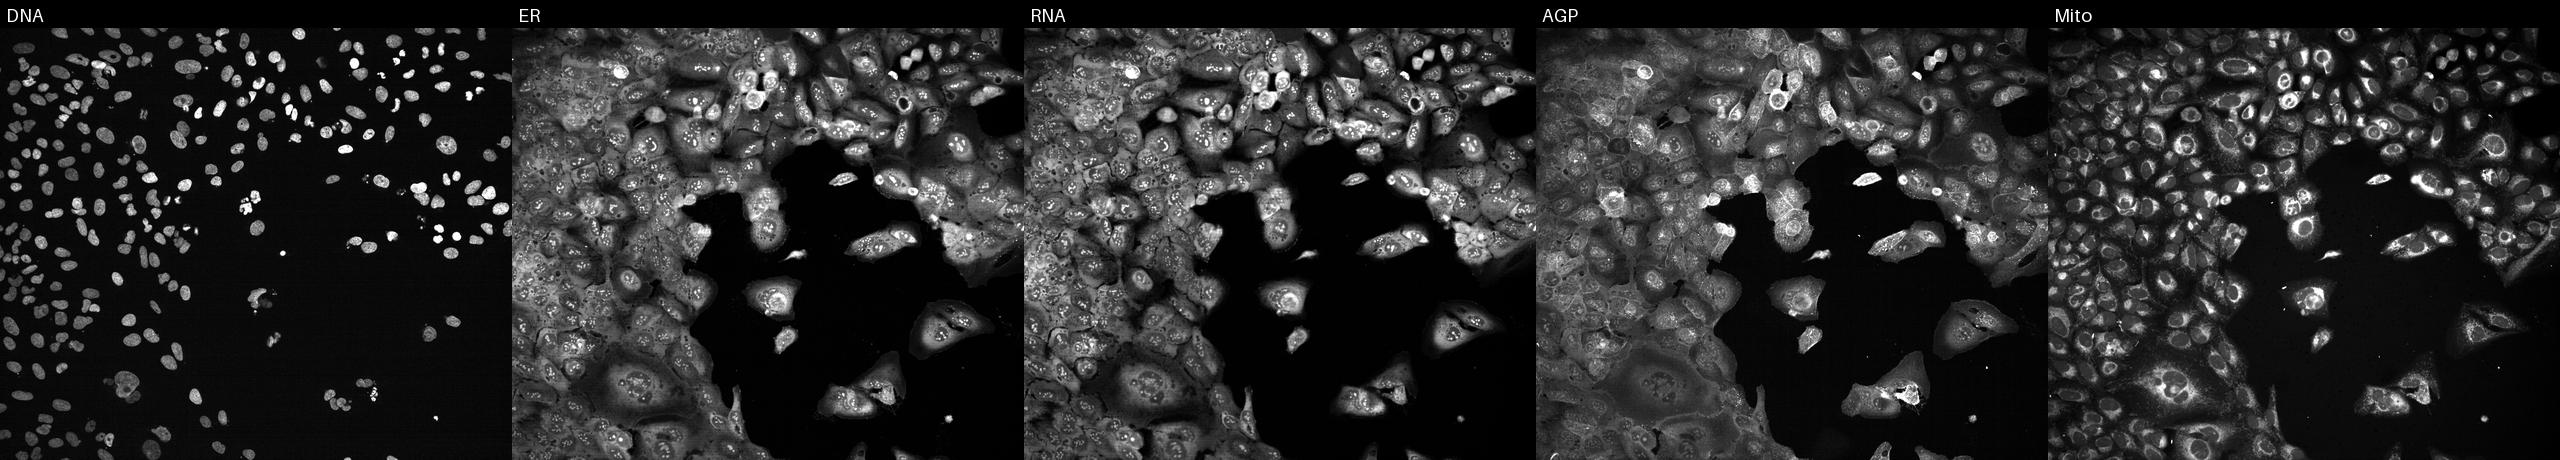
Five-channel Cell Painting image of U2OS cells with MDK knocked out by CRISPR. The five panels, left to right, show DNA (nuclei); ER (endoplasmic reticulum); RNA (nucleoli and cytoplasmic RNA); AGP (actin cytoskeleton, Golgi, and plasma membrane); Mito (mitochondria).